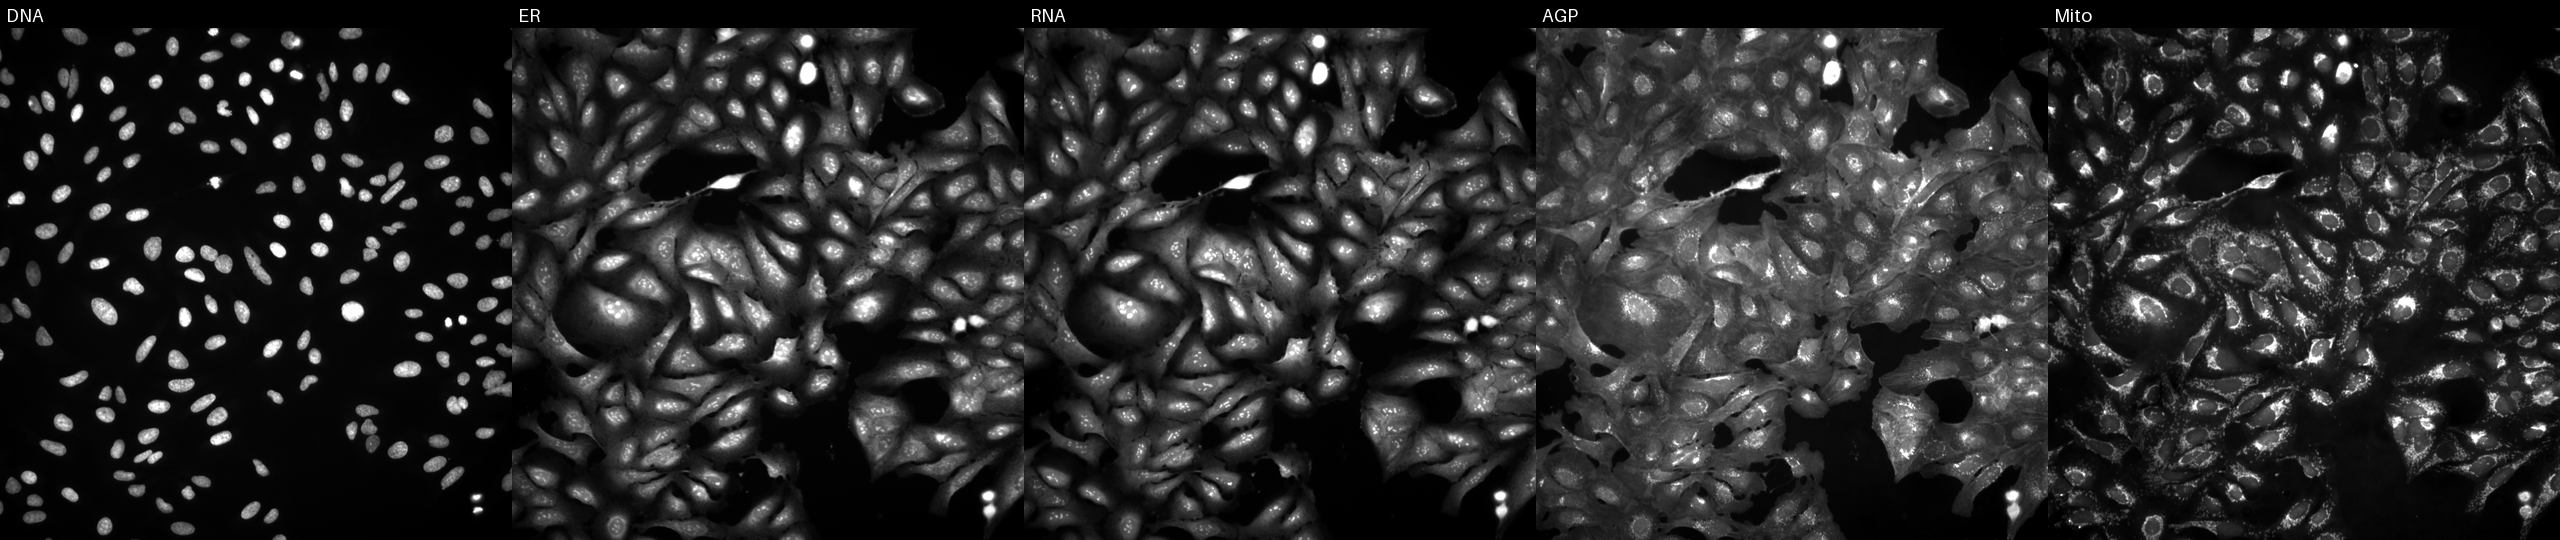
This image strip shows the five Cell Painting channels for a single field of U2OS cells untreated (empty-well control) (JUMP id JCP2022_999999). Channels (left→right): DNA, ER, RNA, AGP, and Mito. Source 4, plate BR00123946, well A01.